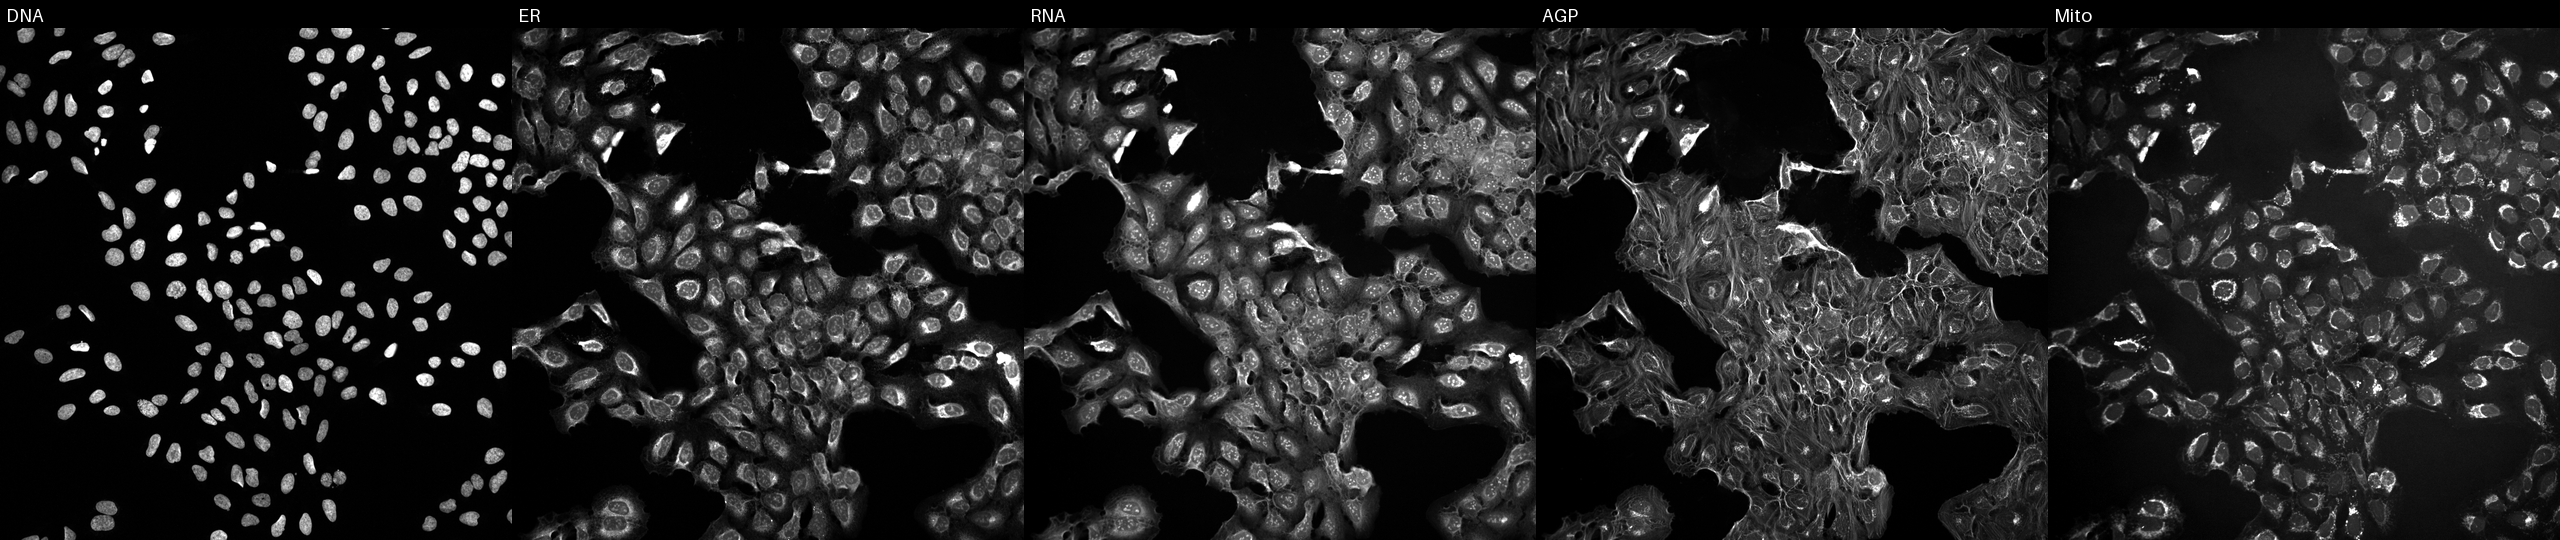
This image strip shows the five Cell Painting channels for a single field of U2OS cells in an empty control well (no perturbation) (JUMP id JCP2022_999999). From left to right: DNA (nuclei); ER (endoplasmic reticulum); RNA (nucleoli and cytoplasmic RNA); AGP (actin cytoskeleton, Golgi, and plasma membrane); Mito (mitochondria). Source 10, plate Dest210531-152324, well N12.